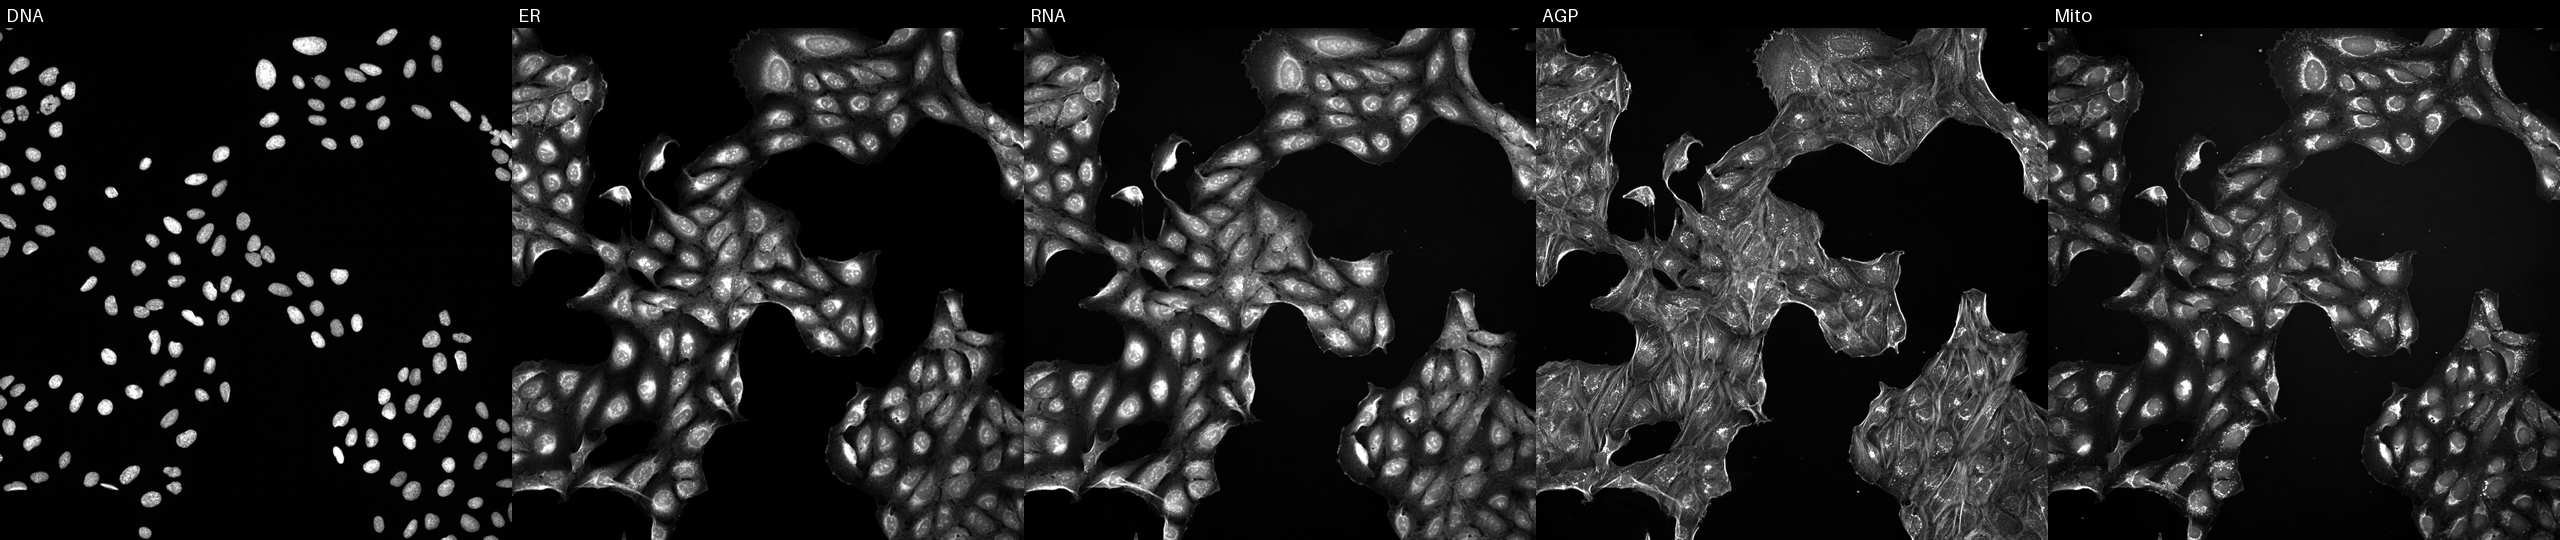
High-content fluorescence microscopy (Cell Painting). Cell line: U2OS. Perturbation: exposed to a small-molecule compound (InChIKey PWKSKIMOESPYIA-UHFFFAOYSA-N) (JUMP id JCP2022_071429). Channels (left→right): DNA (nuclei); ER (endoplasmic reticulum); RNA (nucleoli and cytoplasmic RNA); AGP (actin cytoskeleton, Golgi, and plasma membrane); Mito (mitochondria). Source 5, plate ACPJUM051, well A10.